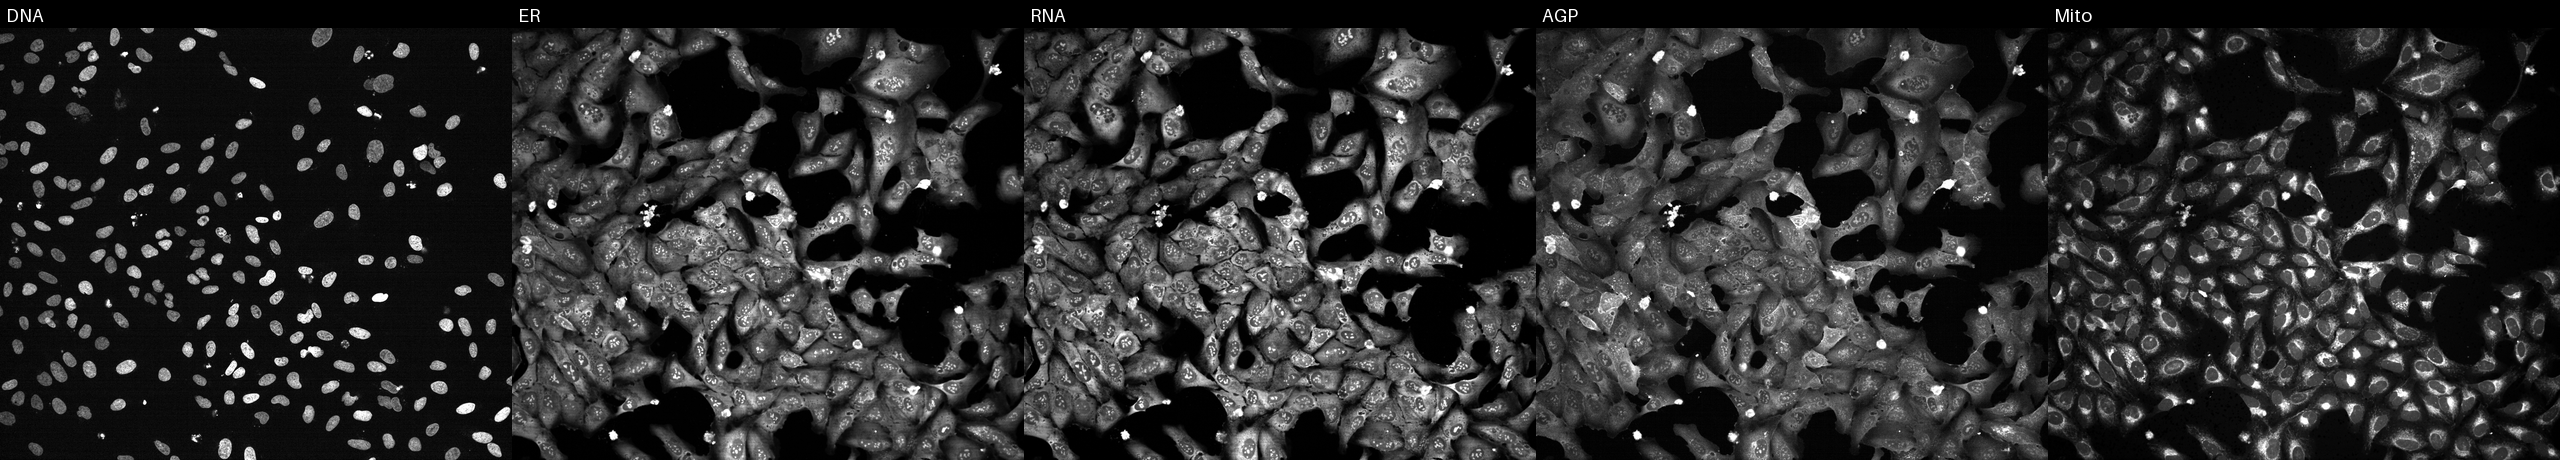
JUMP Cell Painting — CRISPR plate. U2OS cells following CRISPR knockout of POLR2C (JUMP id JCP2022_805344). Channels (left→right): DNA (nuclei); ER (endoplasmic reticulum); RNA (nucleoli and cytoplasmic RNA); AGP (actin cytoskeleton, Golgi, and plasma membrane); Mito (mitochondria). Source 13, plate CP-CC9-R4-03, well D21.